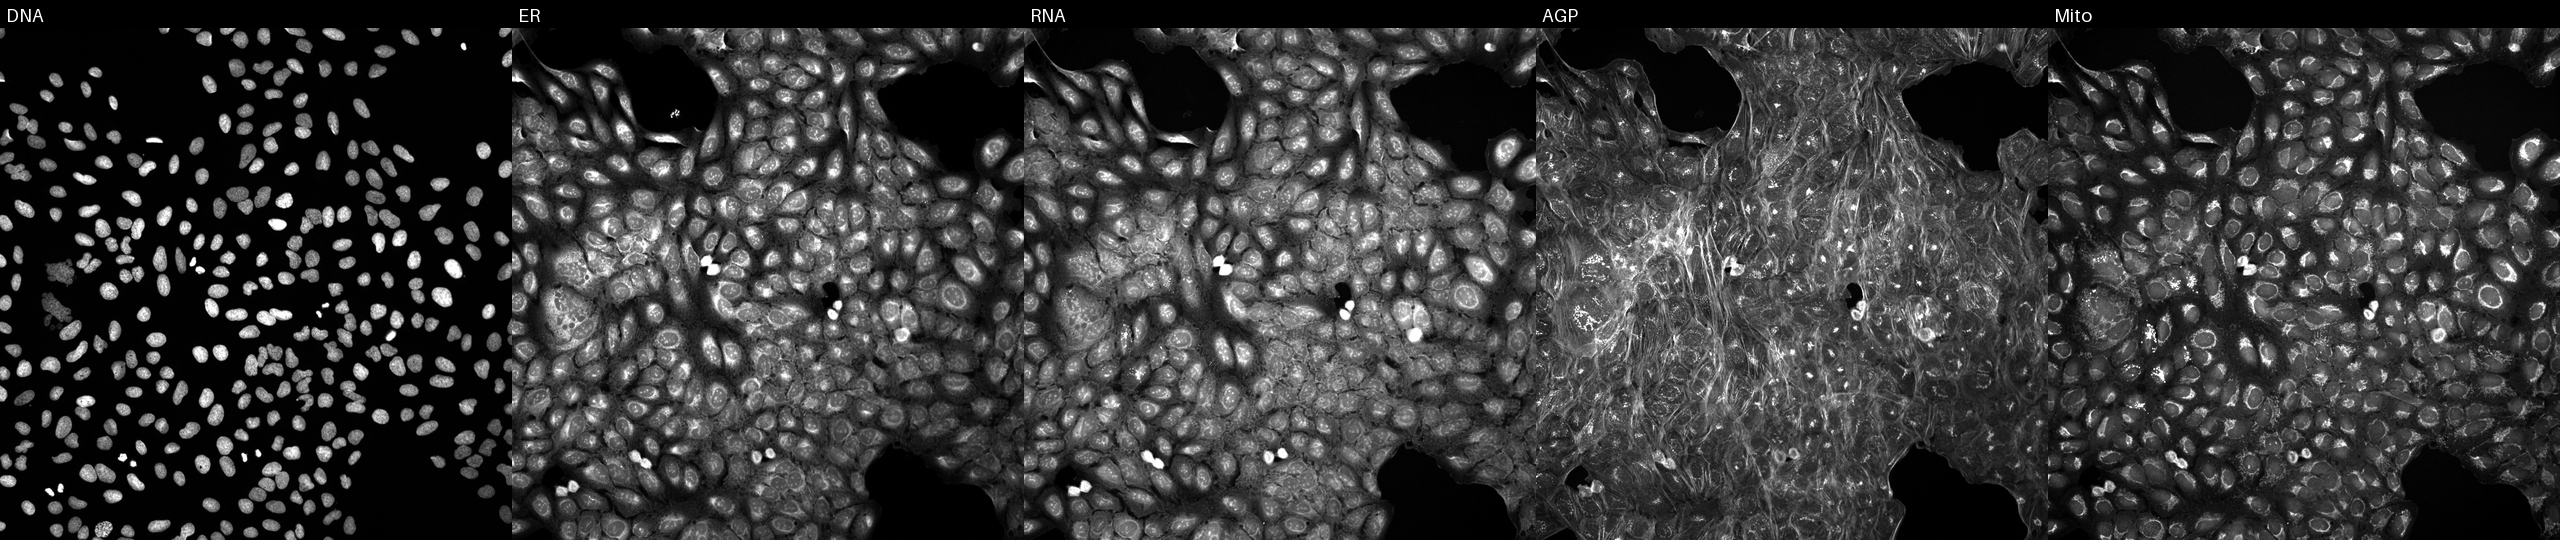
JUMP Cell Painting — TARGET2 plate. U2OS cells treated with DMSO vehicle only (negative control) (JUMP id JCP2022_033924). Channels (left→right): DNA, ER, RNA, AGP, and Mito. Source 5, plate ACPJUM012, well G16.